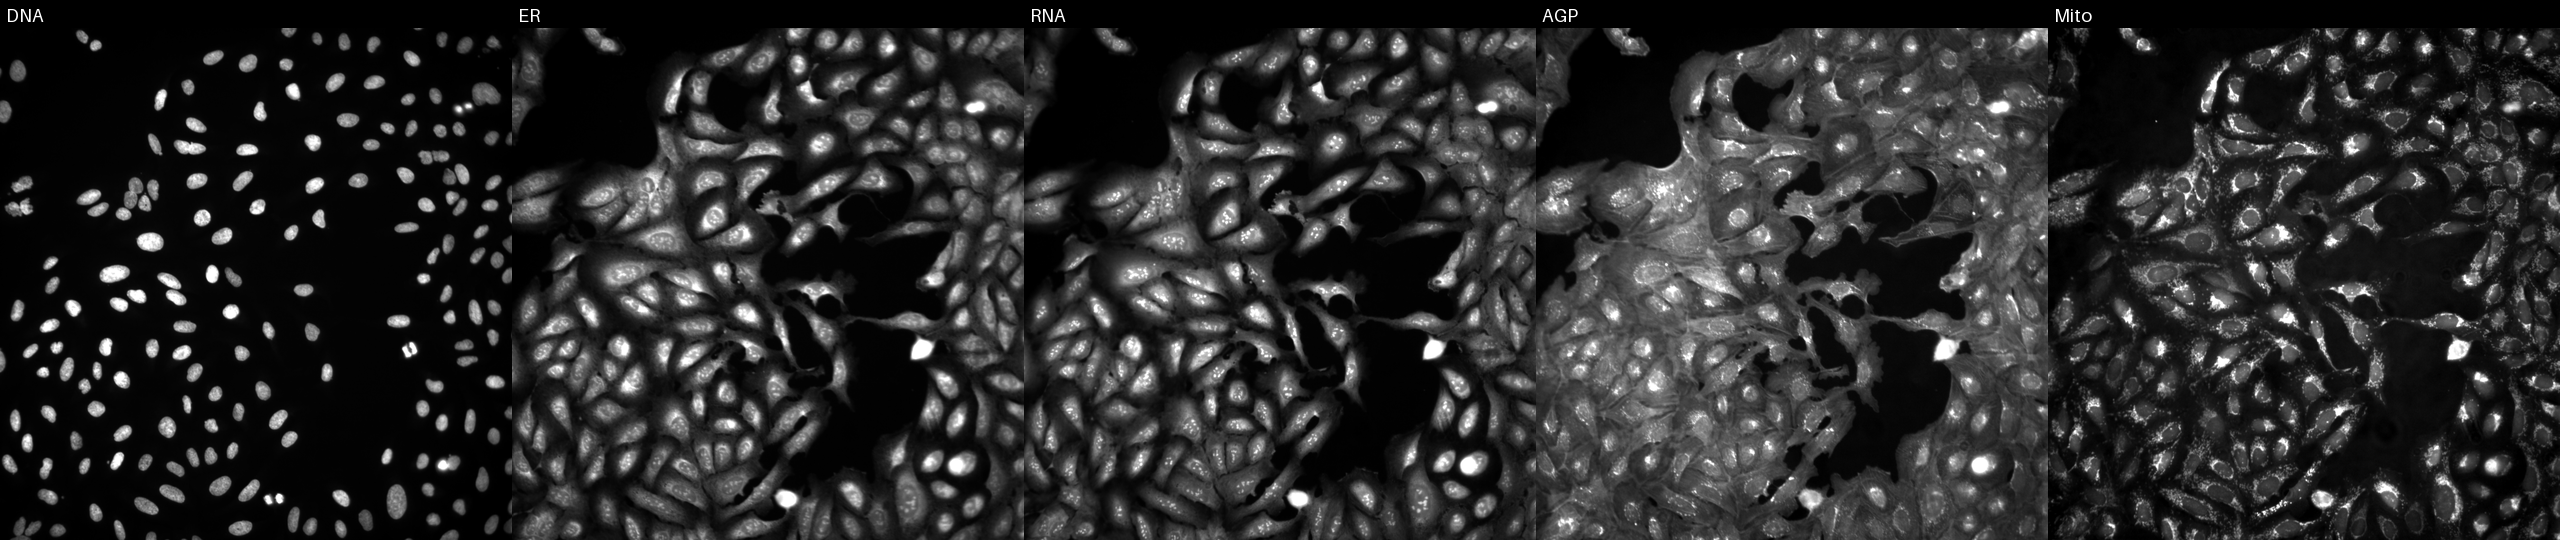
U2OS cells, Cell Painting assay, untreated (empty-well control). From left to right: DNA (nuclei); ER (endoplasmic reticulum); RNA (nucleoli and cytoplasmic RNA); AGP (actin cytoskeleton, Golgi, and plasma membrane); Mito (mitochondria). Each panel is percentile-stretched 16-bit fluorescence.